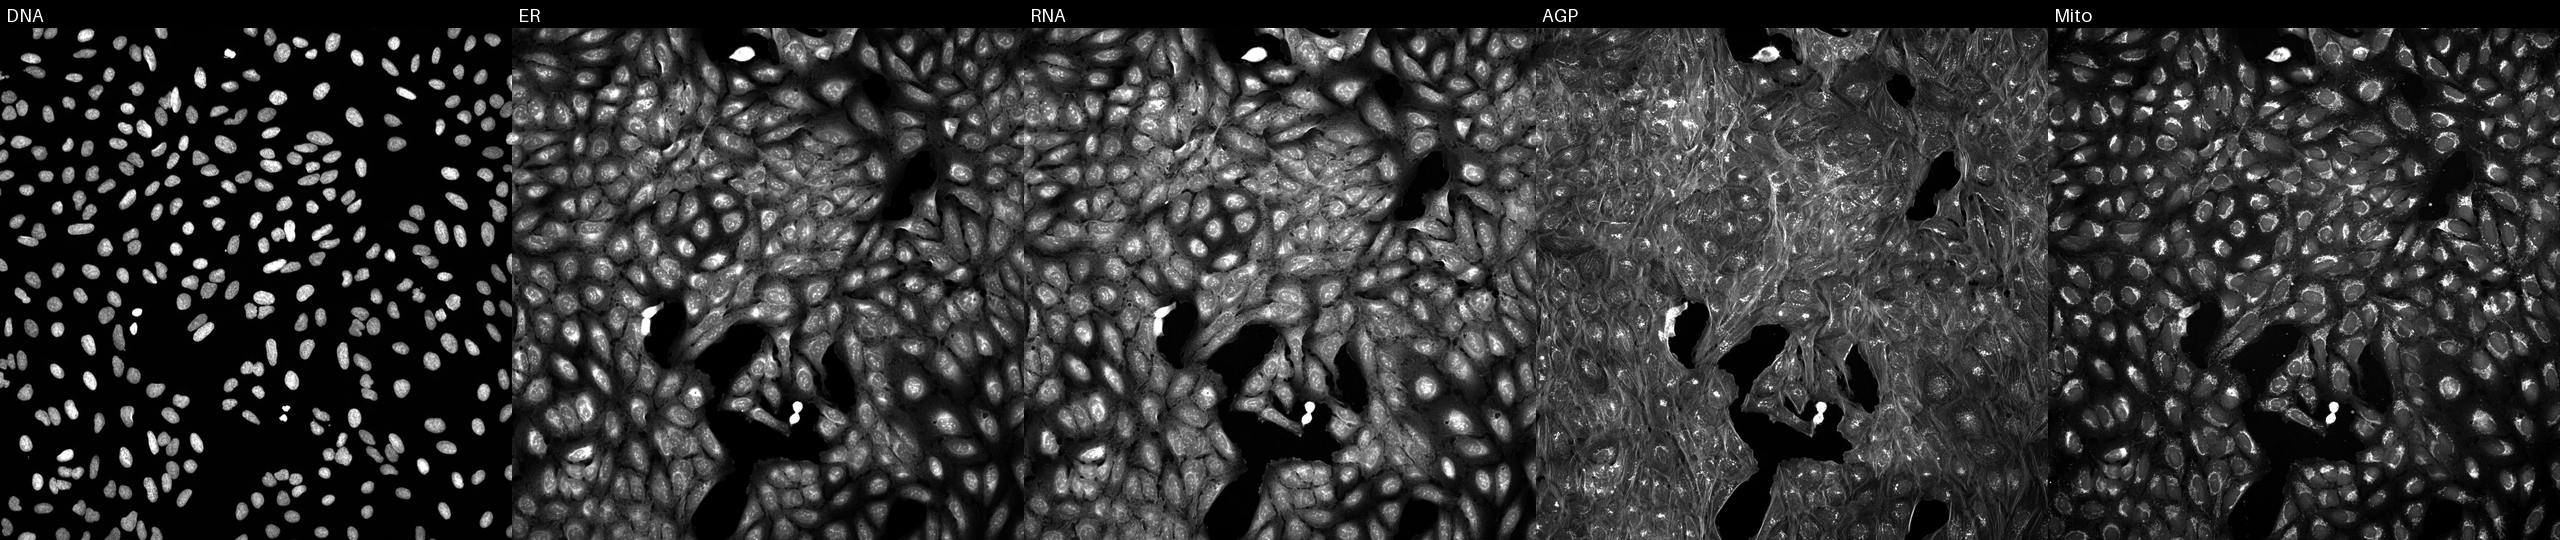
This image strip shows the five Cell Painting channels for a single field of U2OS cells exposed to DMSO alone as a negative control. Channels (left→right): DNA (nuclei); ER (endoplasmic reticulum); RNA (nucleoli and cytoplasmic RNA); AGP (actin cytoskeleton, Golgi, and plasma membrane); Mito (mitochondria). Source 5, plate ACPJUM032, well E08.